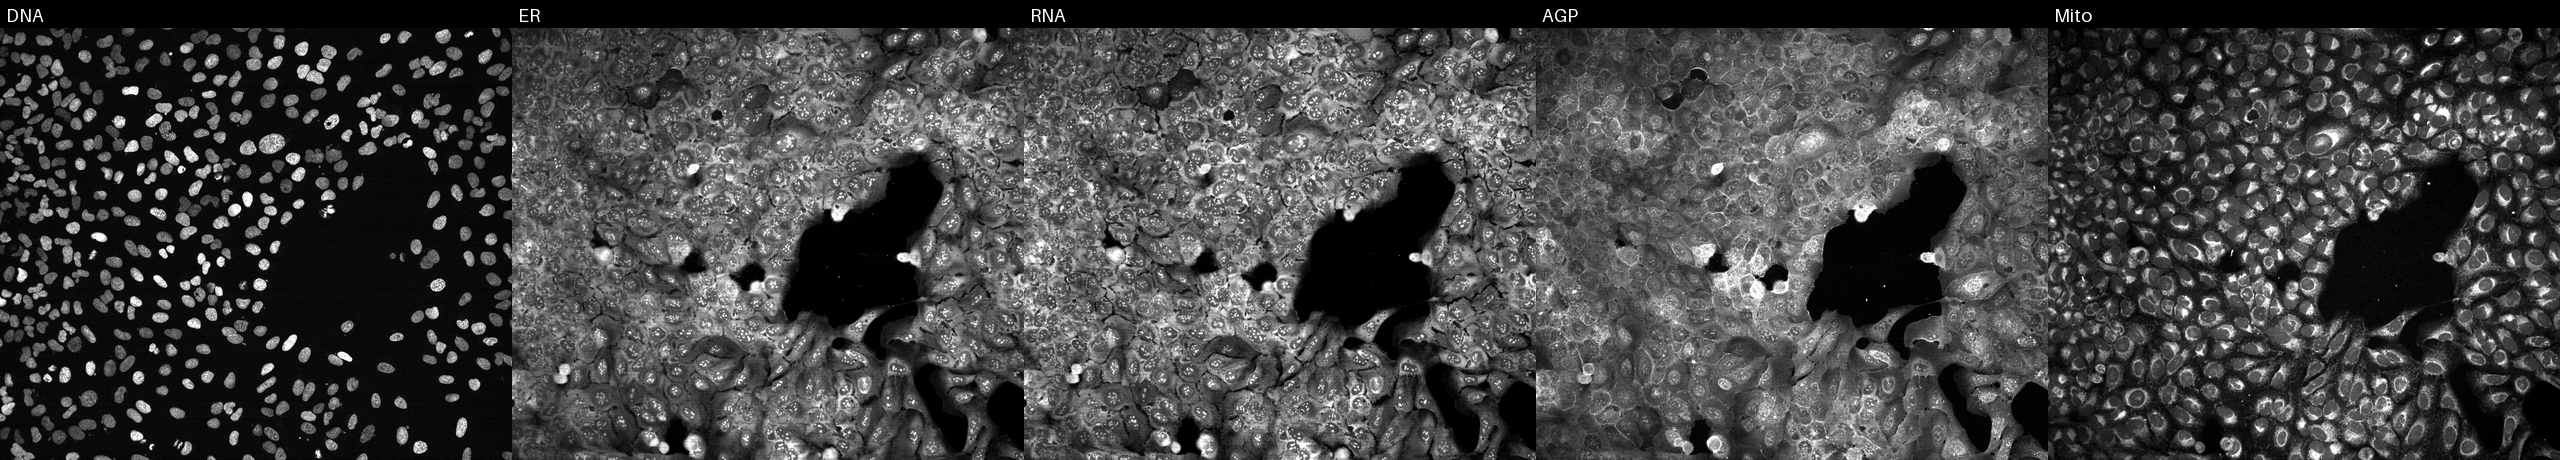
JUMP Cell Painting — CRISPR plate. U2OS cells with PCM1 knocked out by CRISPR (JUMP id JCP2022_804961). From left to right: DNA, ER, RNA, AGP, and Mito. Source 13, plate CP-CC9-R4-04, well B17.